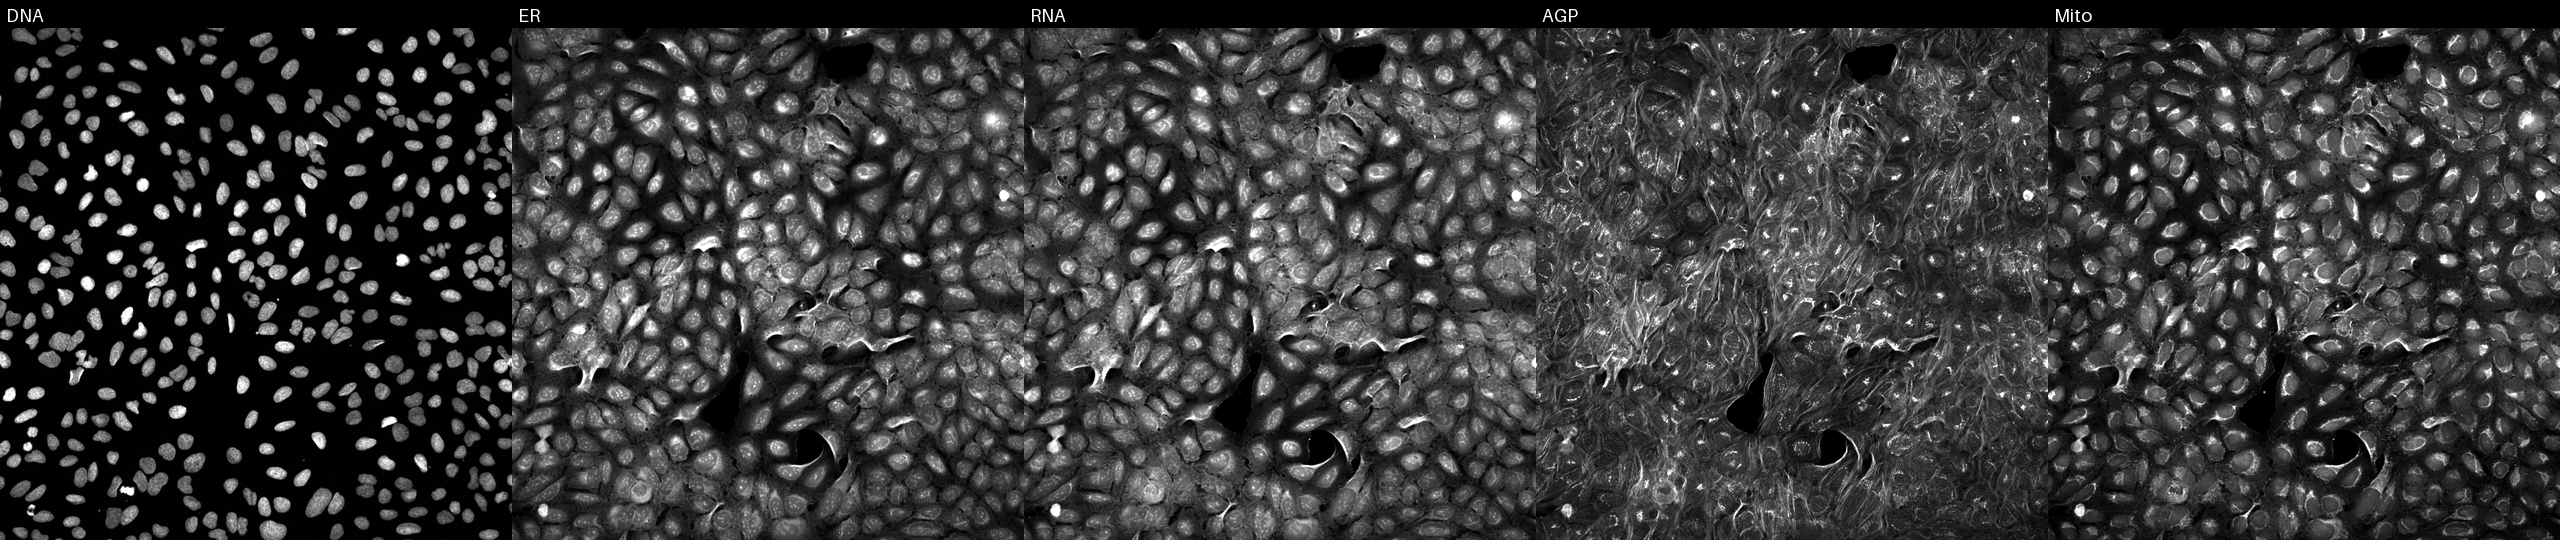
This image strip shows the five Cell Painting channels for a single field of U2OS cells exposed to a small-molecule compound [SMILES: Cc1csc(CNCc2ccc(OCc3nccn3C)cc2)n1]. Channels (left→right): DNA (nuclei); ER (endoplasmic reticulum); RNA (nucleoli and cytoplasmic RNA); AGP (actin cytoskeleton, Golgi, and plasma membrane); Mito (mitochondria). Source 5, plate APTJUM106, well L06.